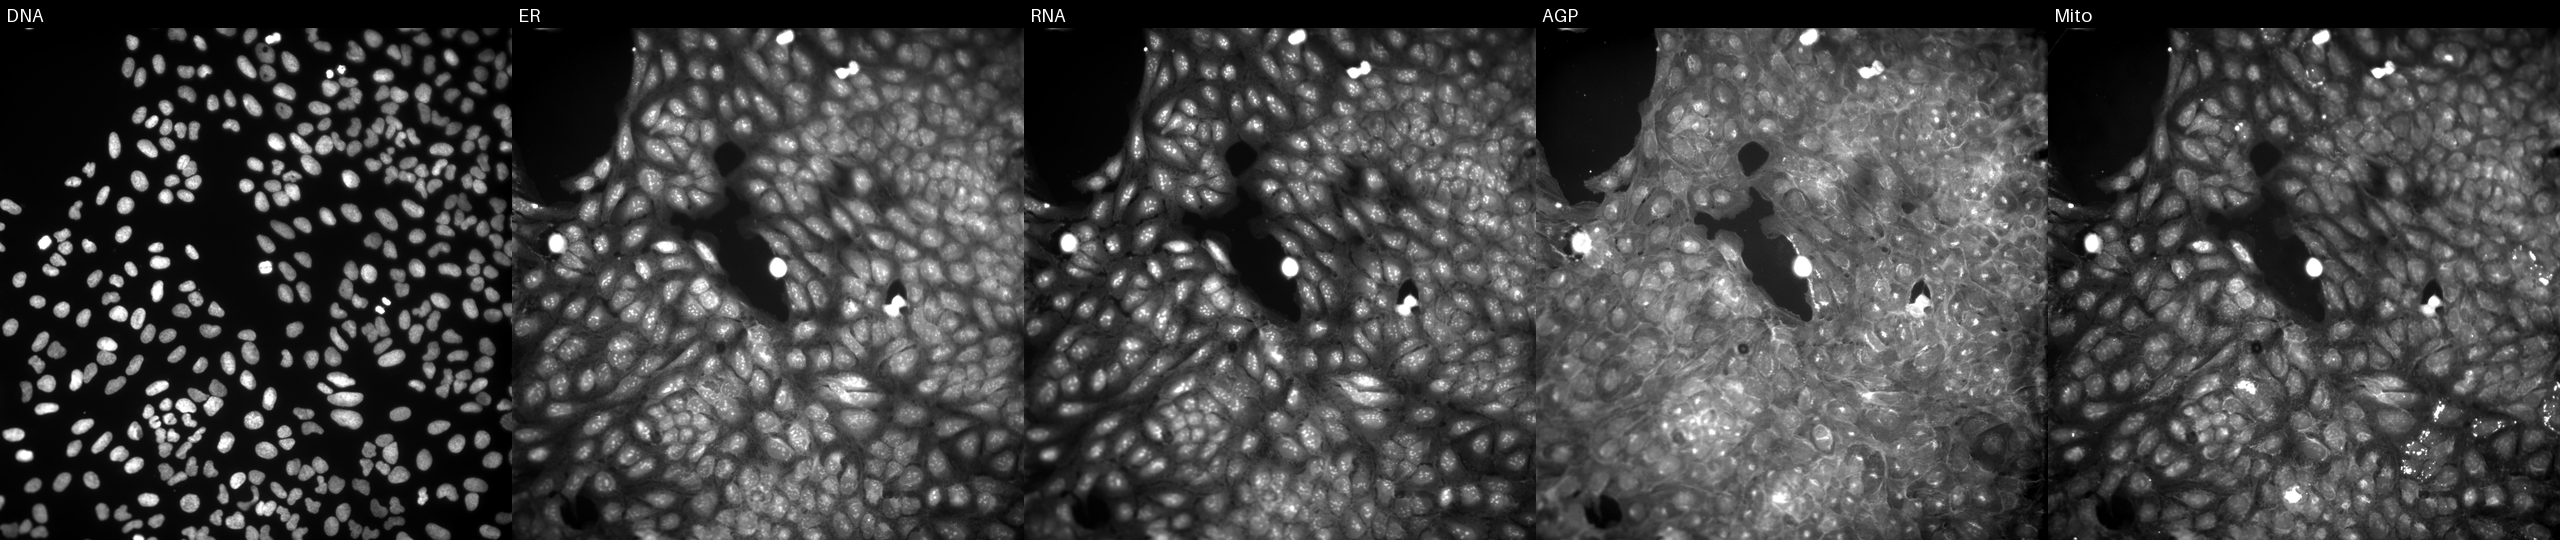
Five-channel Cell Painting image of U2OS cells treated with a small-molecule compound (InChIKey GSJBGNFGONTCAS-UHFFFAOYSA-N) [SMILES: CC(=O)c1cnc2c(-c3cccc(Br)c3)cnn2c1C] (JUMP id JCP2022_027458). Channels (left→right): DNA, ER, RNA, AGP, and Mito. Source 9, plate GR00003381, well AF05.